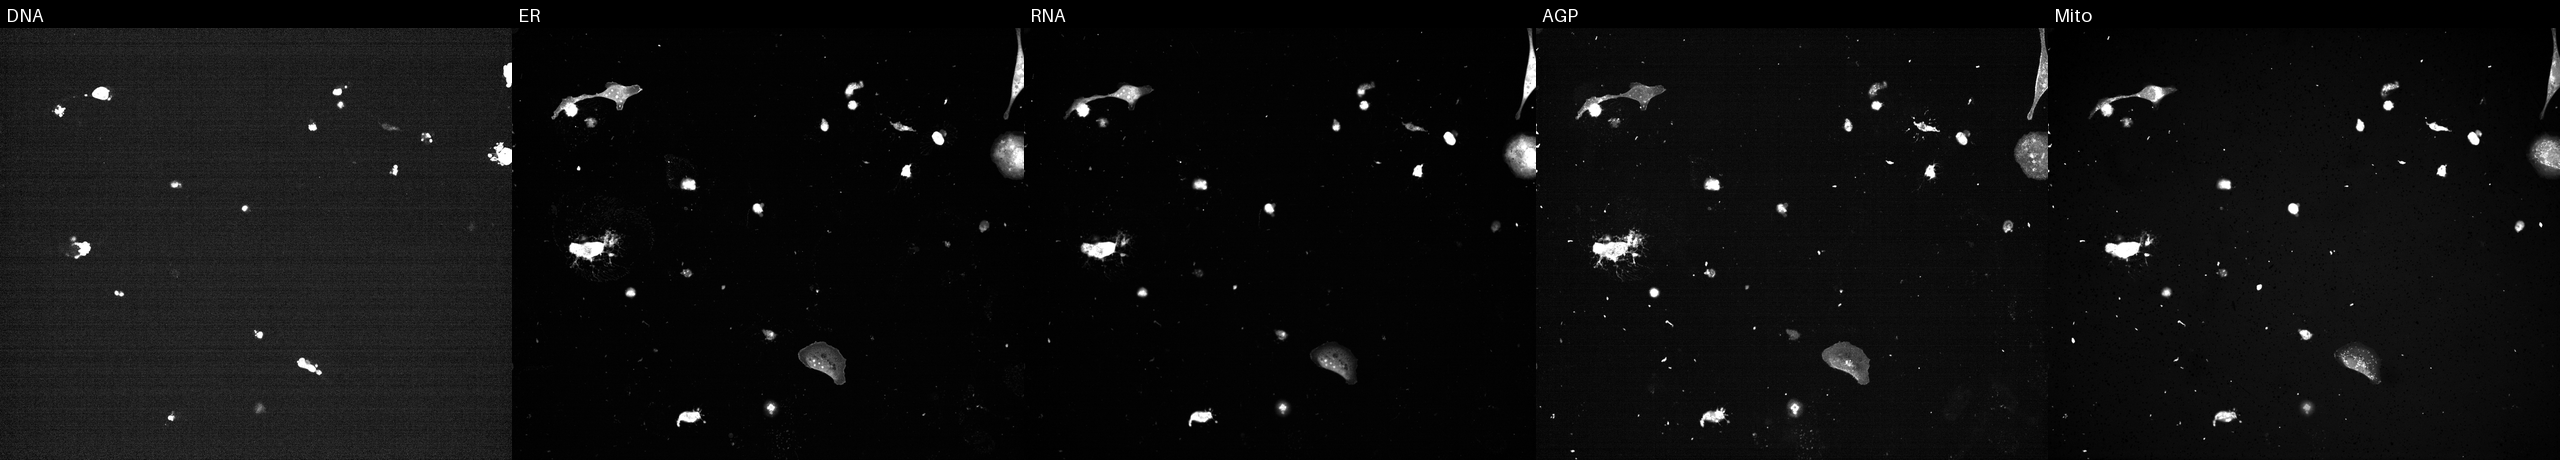
This image strip shows the five Cell Painting channels for a single field of U2OS cells with PLK1 knocked out by CRISPR (positive control) (JUMP id JCP2022_805264). From left to right: DNA, ER, RNA, AGP, and Mito. Source 13, plate CP-CC9-R1-01, well P02.